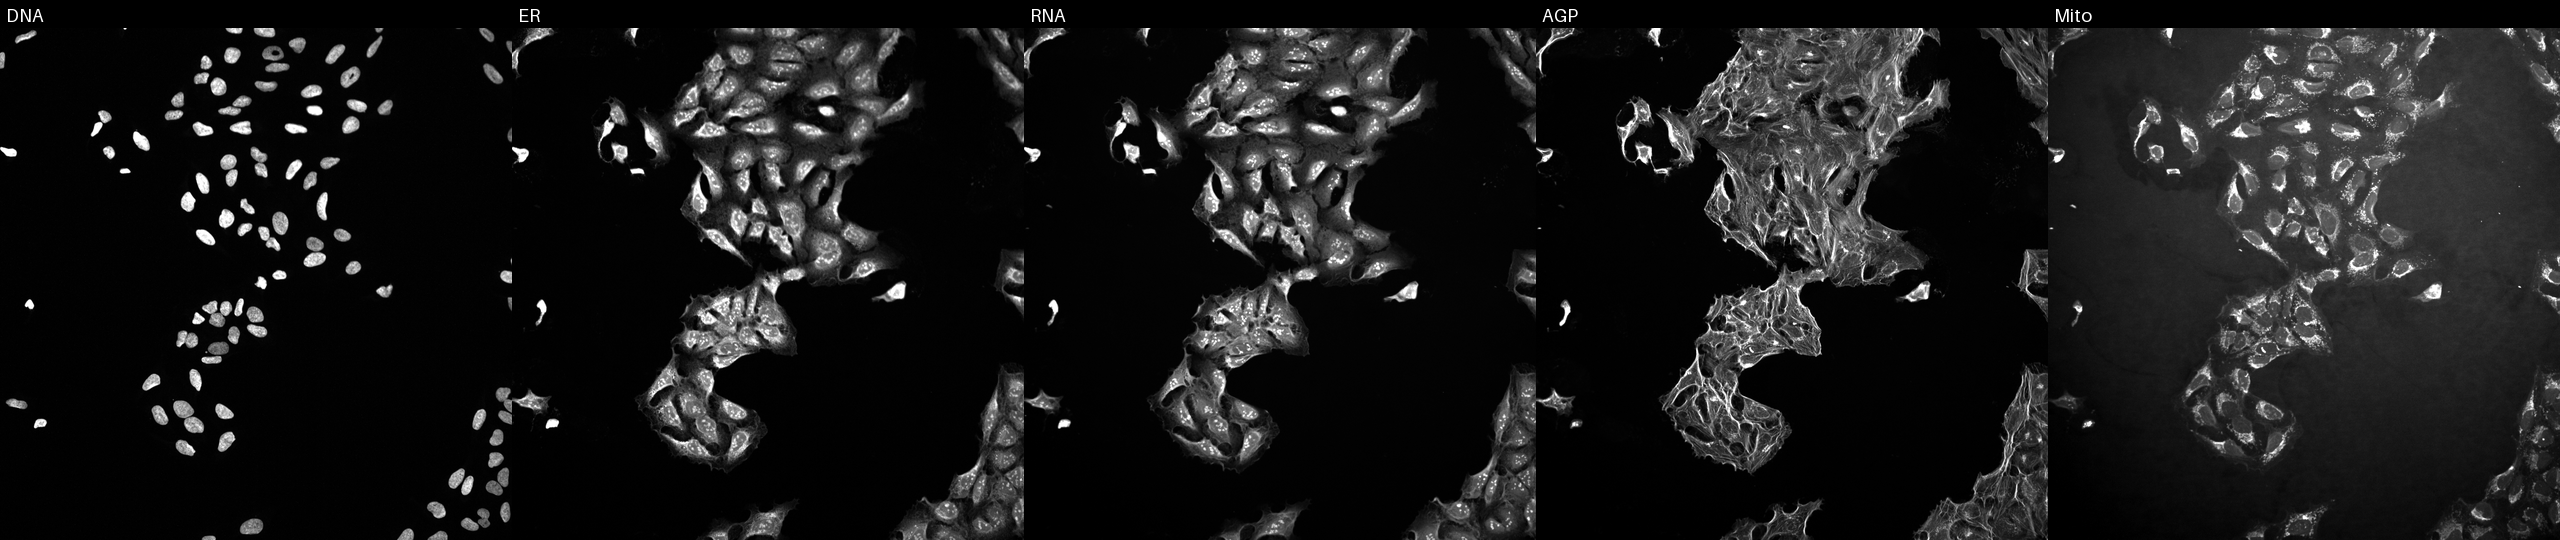
U2OS cells, Cell Painting assay, treated with a small-molecule compound (InChIKey QUIIIYITNGOFEI-UHFFFAOYSA-N) [SMILES: Cc1ccc(-n2sc(=O)n(Cc3ccc(F)cc3)c2=O)cc1] (JUMP id JCP2022_075930). The five panels, left to right, show Hoechst 33342, concanavalin A, SYTO 14, phalloidin and WGA, MitoTracker. Each panel is percentile-stretched 16-bit fluorescence. Source 10, plate Dest210726-160150, well C12.